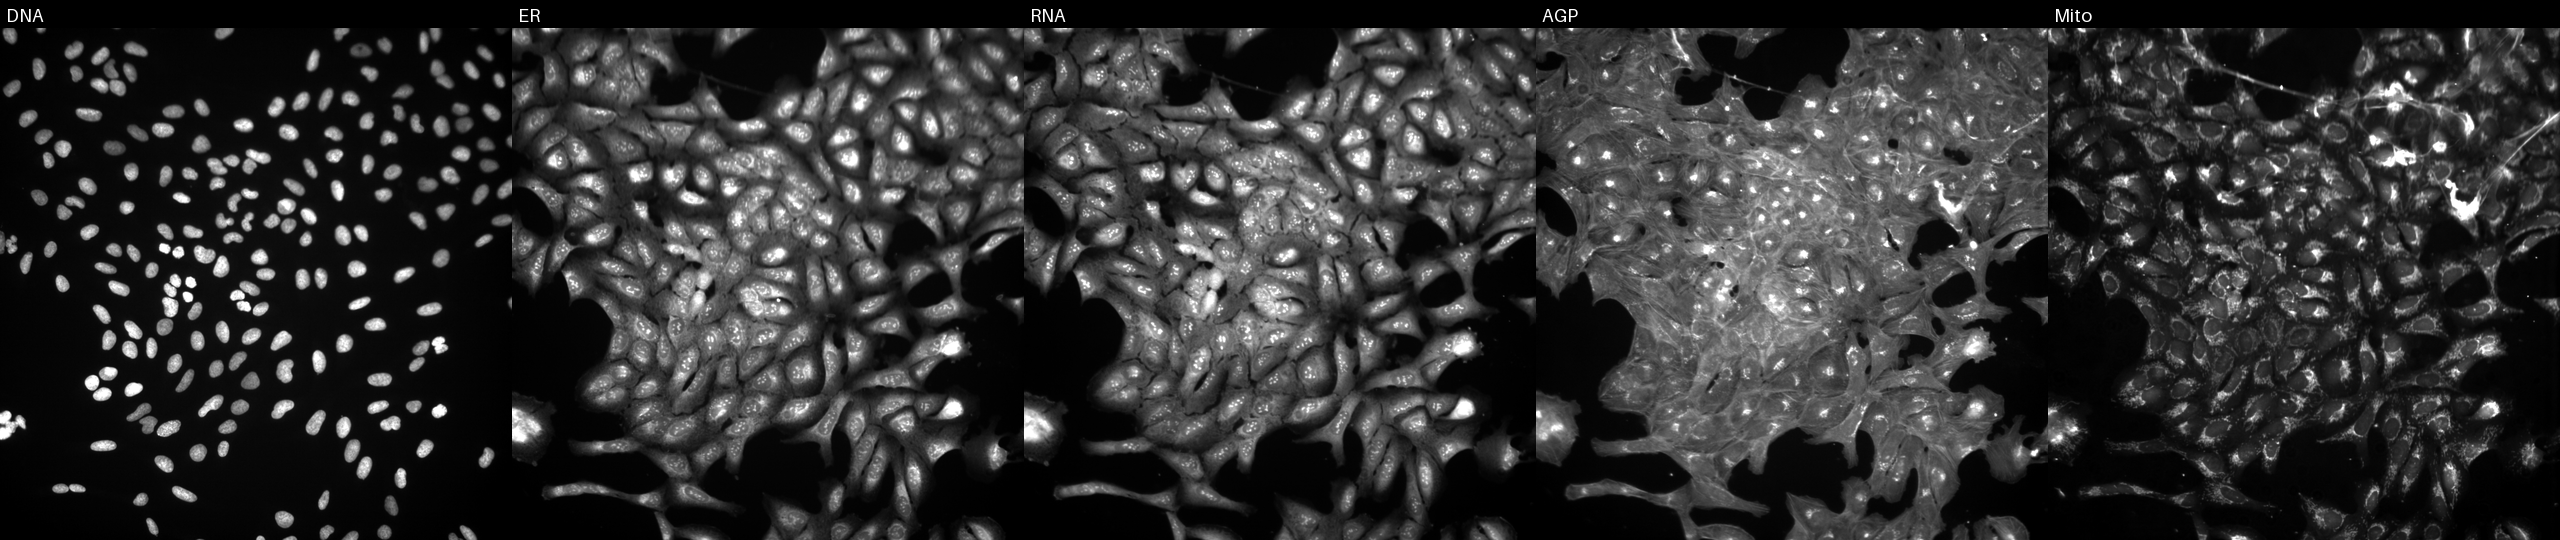
U2OS cells, Cell Painting assay, exposed to a small-molecule compound (InChIKey YGSDEFSMJLZEOE-UHFFFAOYSA-N). Panels show, left to right, DNA, ER, RNA, AGP, and Mito. Each panel is percentile-stretched 16-bit fluorescence. Source 3, plate JCPQC052, well A04.